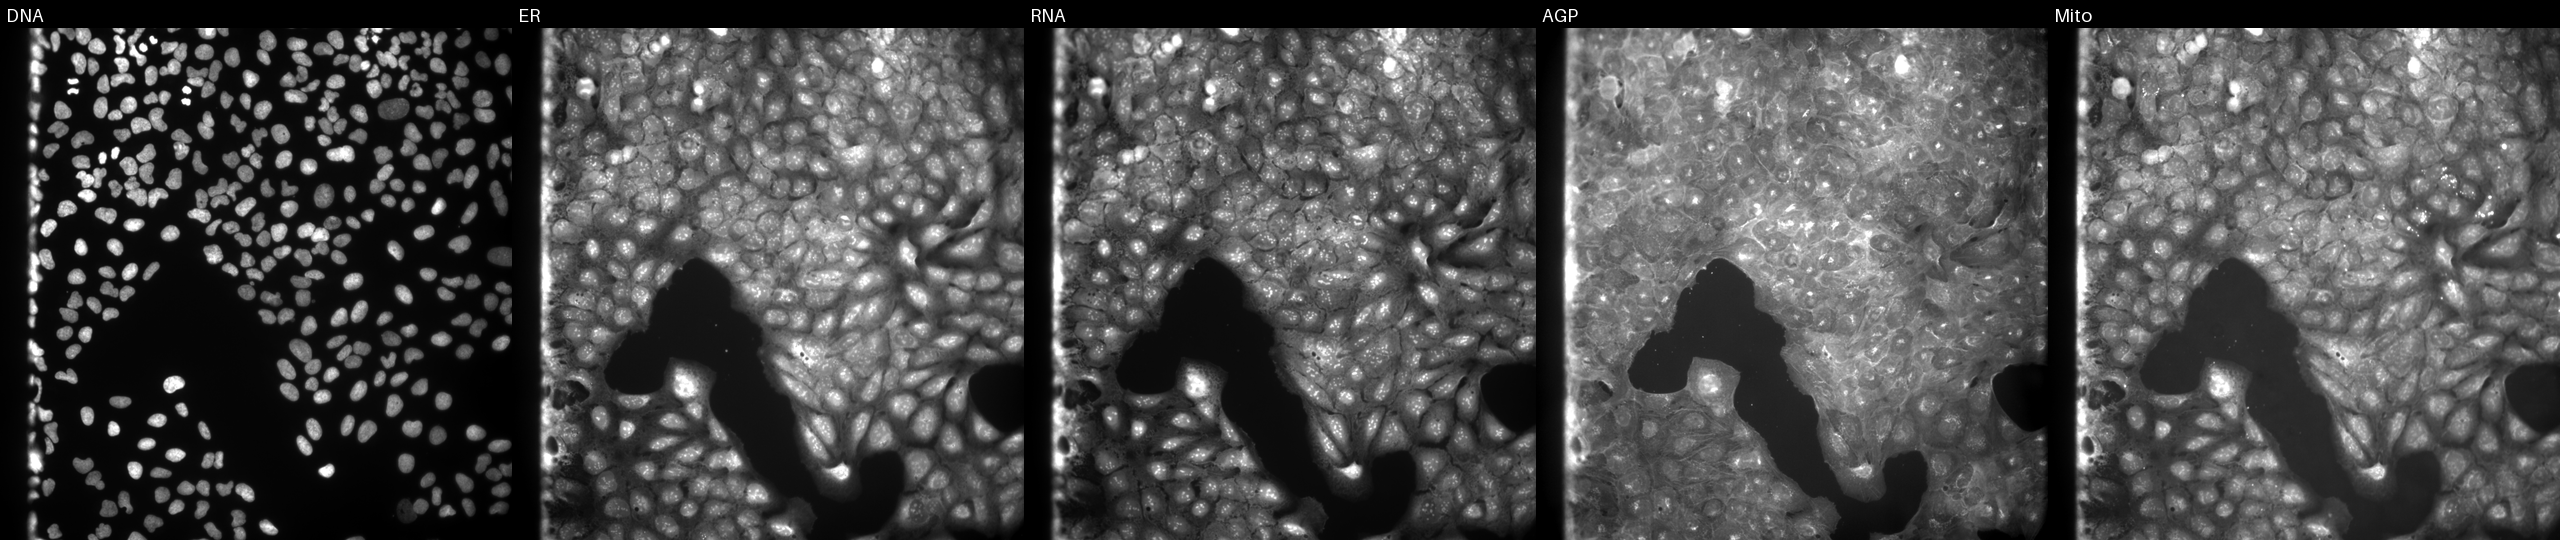
Five-channel Cell Painting image of U2OS cells exposed to a small-molecule compound. The five panels, left to right, show DNA, ER, RNA, AGP, and Mito. Source 9, plate GR00003382, well E09.